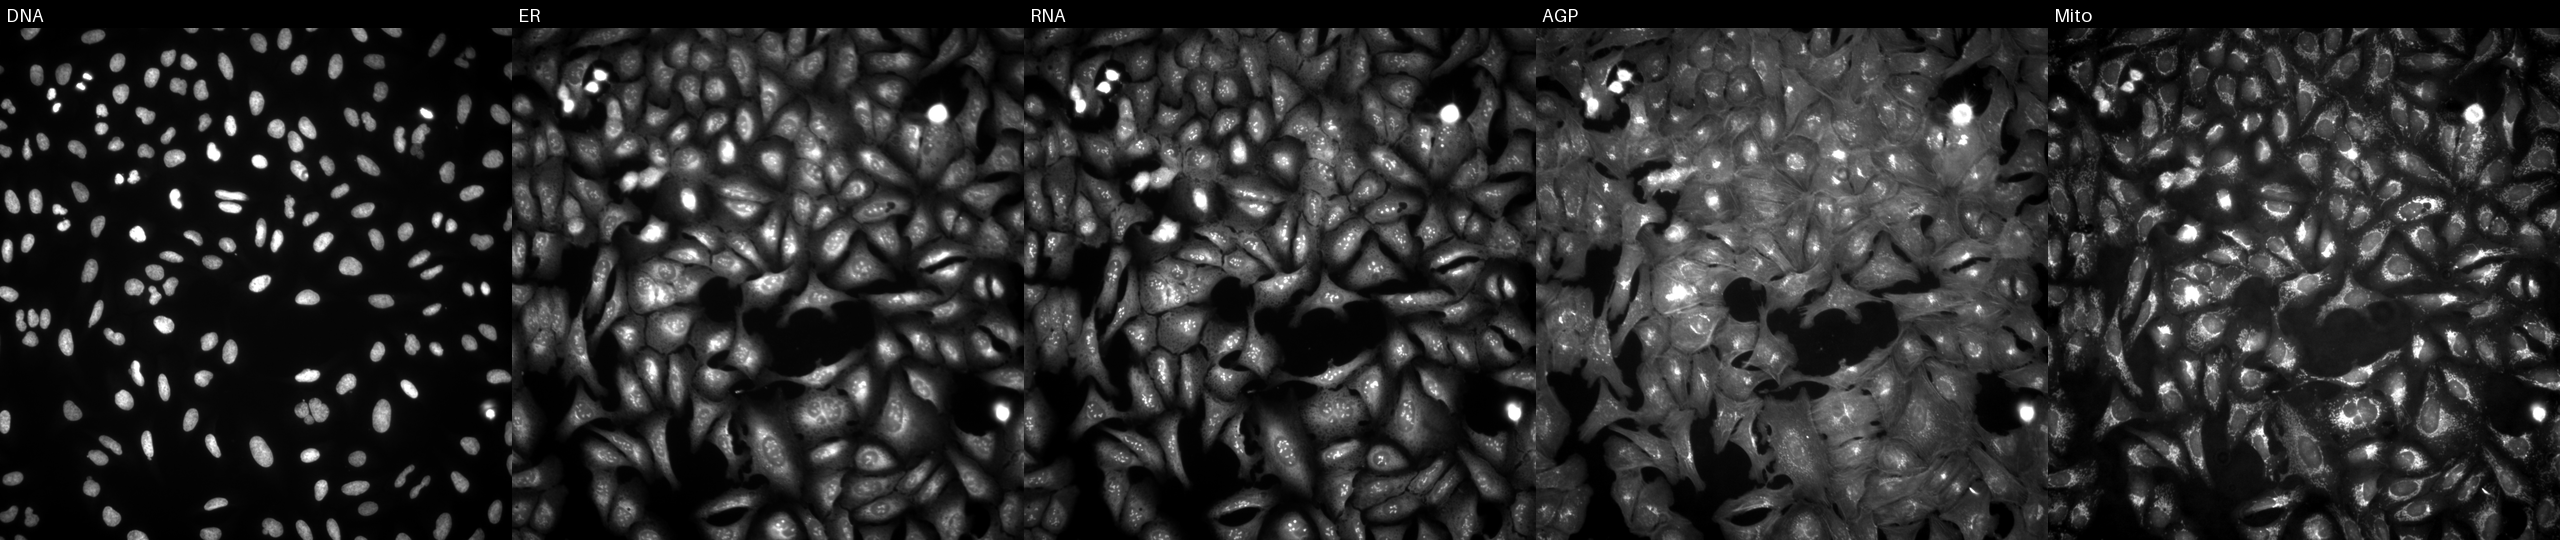
High-content fluorescence microscopy (Cell Painting). Cell line: U2OS. Perturbation: with C1orf158 overexpressed (ORF). Channels (left→right): Hoechst 33342, concanavalin A, SYTO 14, phalloidin and WGA, MitoTracker. Source 4, plate BR00123509, well J18.